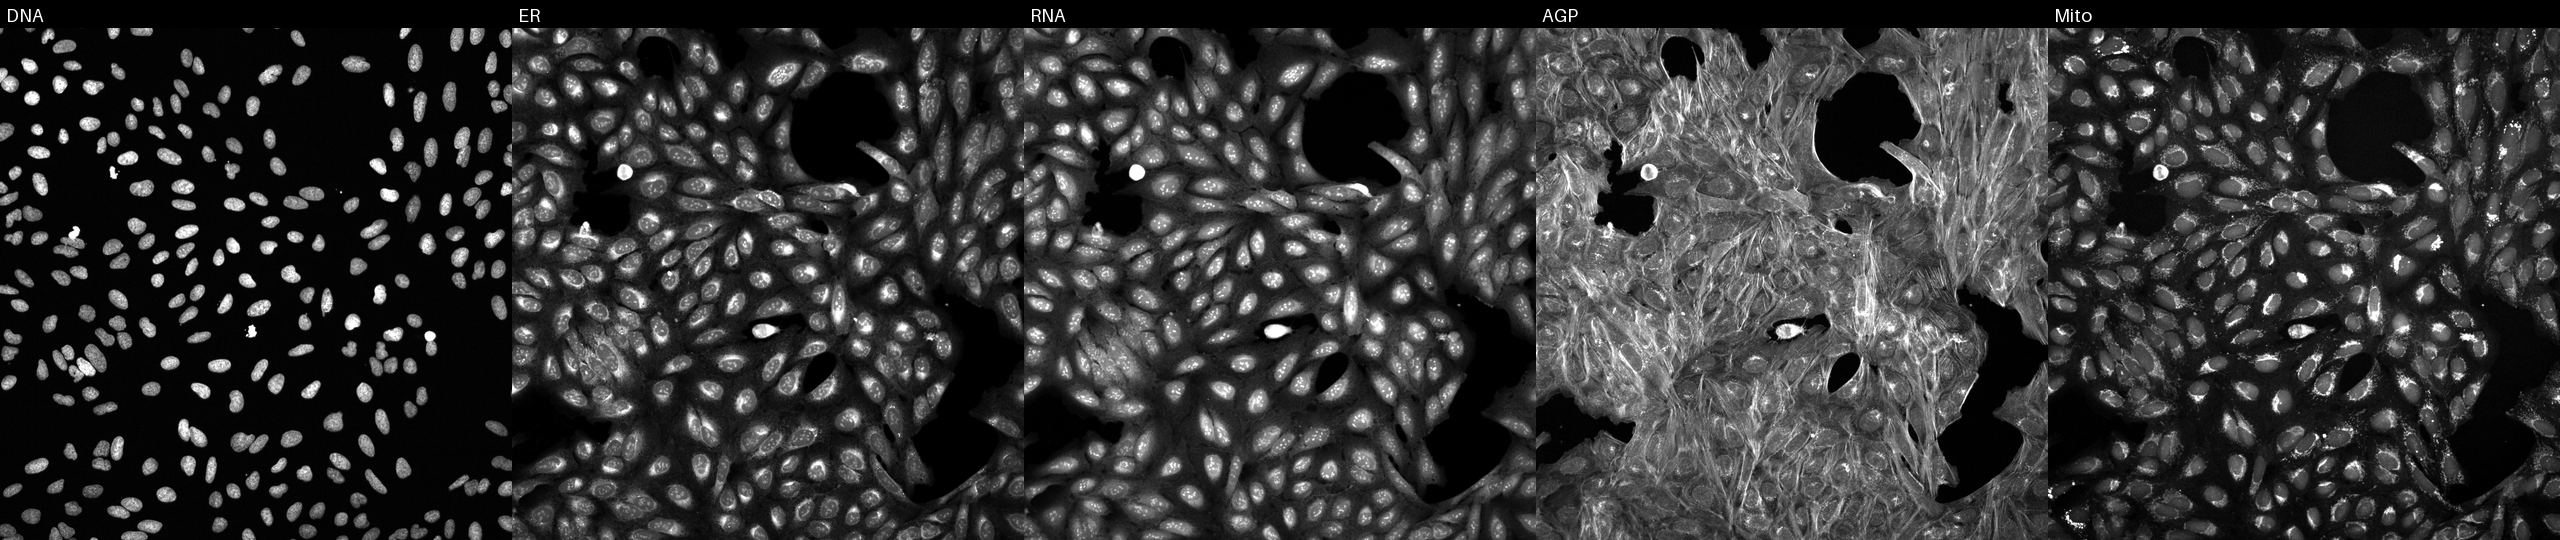
High-content fluorescence microscopy (Cell Painting). Cell line: U2OS. Perturbation: exposed to the positive-control compound quinidine. Channels (left→right): DNA (nuclei); ER (endoplasmic reticulum); RNA (nucleoli and cytoplasmic RNA); AGP (actin cytoskeleton, Golgi, and plasma membrane); Mito (mitochondria). Source 6, plate 110000293083, well O01.